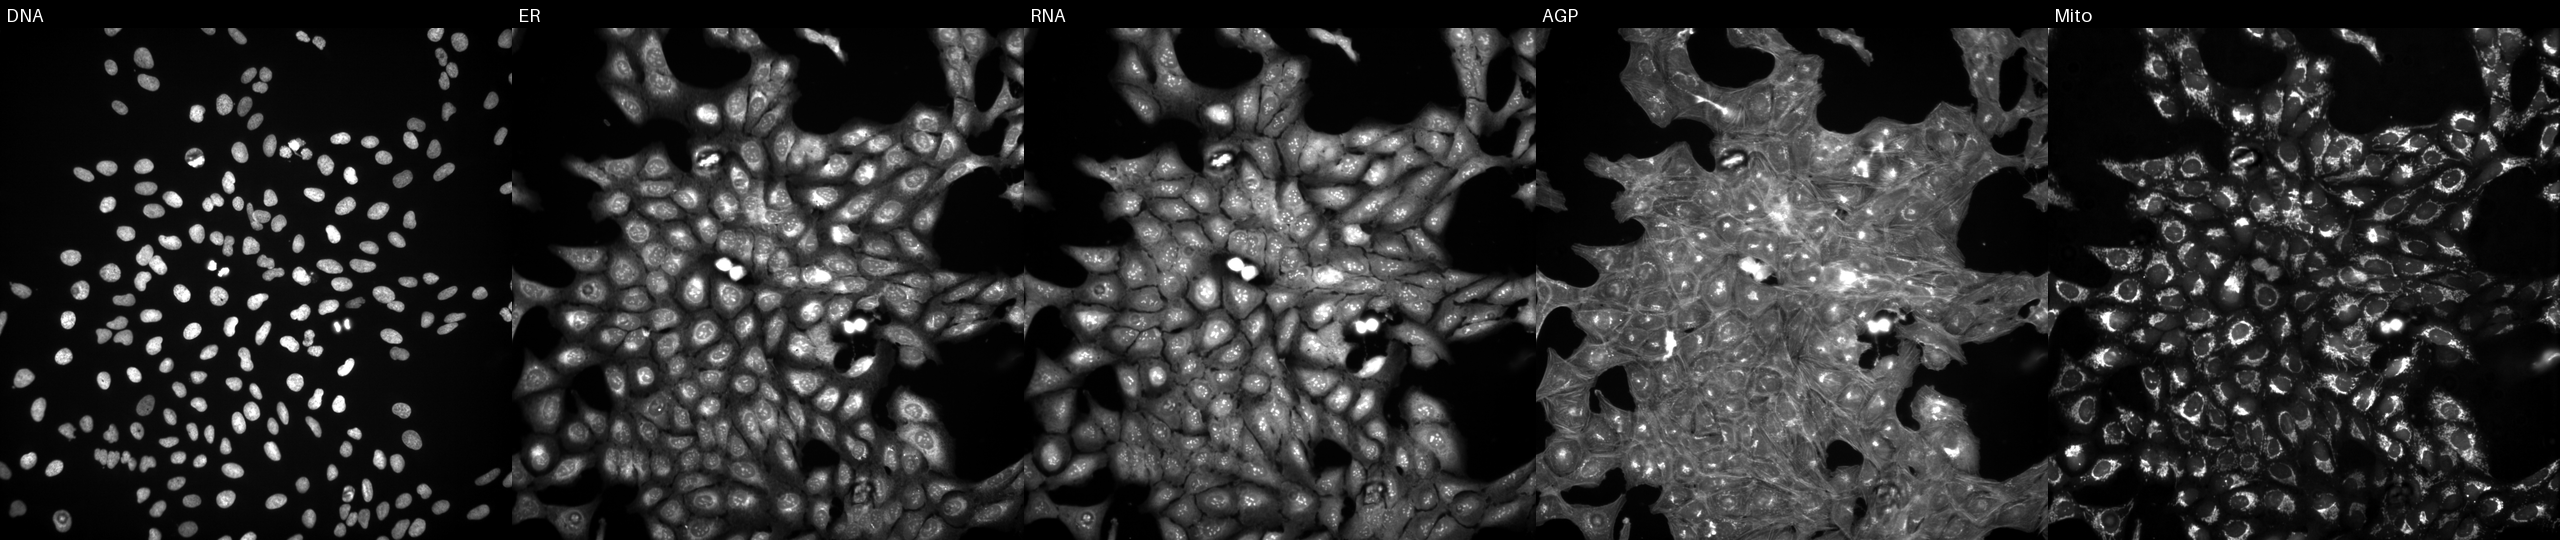
The five panels, left to right, show DNA (nuclei); ER (endoplasmic reticulum); RNA (nucleoli and cytoplasmic RNA); AGP (actin cytoskeleton, Golgi, and plasma membrane); Mito (mitochondria). U2OS osteosarcoma cells exposed to DMSO alone as a negative control (JUMP id JCP2022_033924). Cell Painting assay, JUMP-CP dataset.